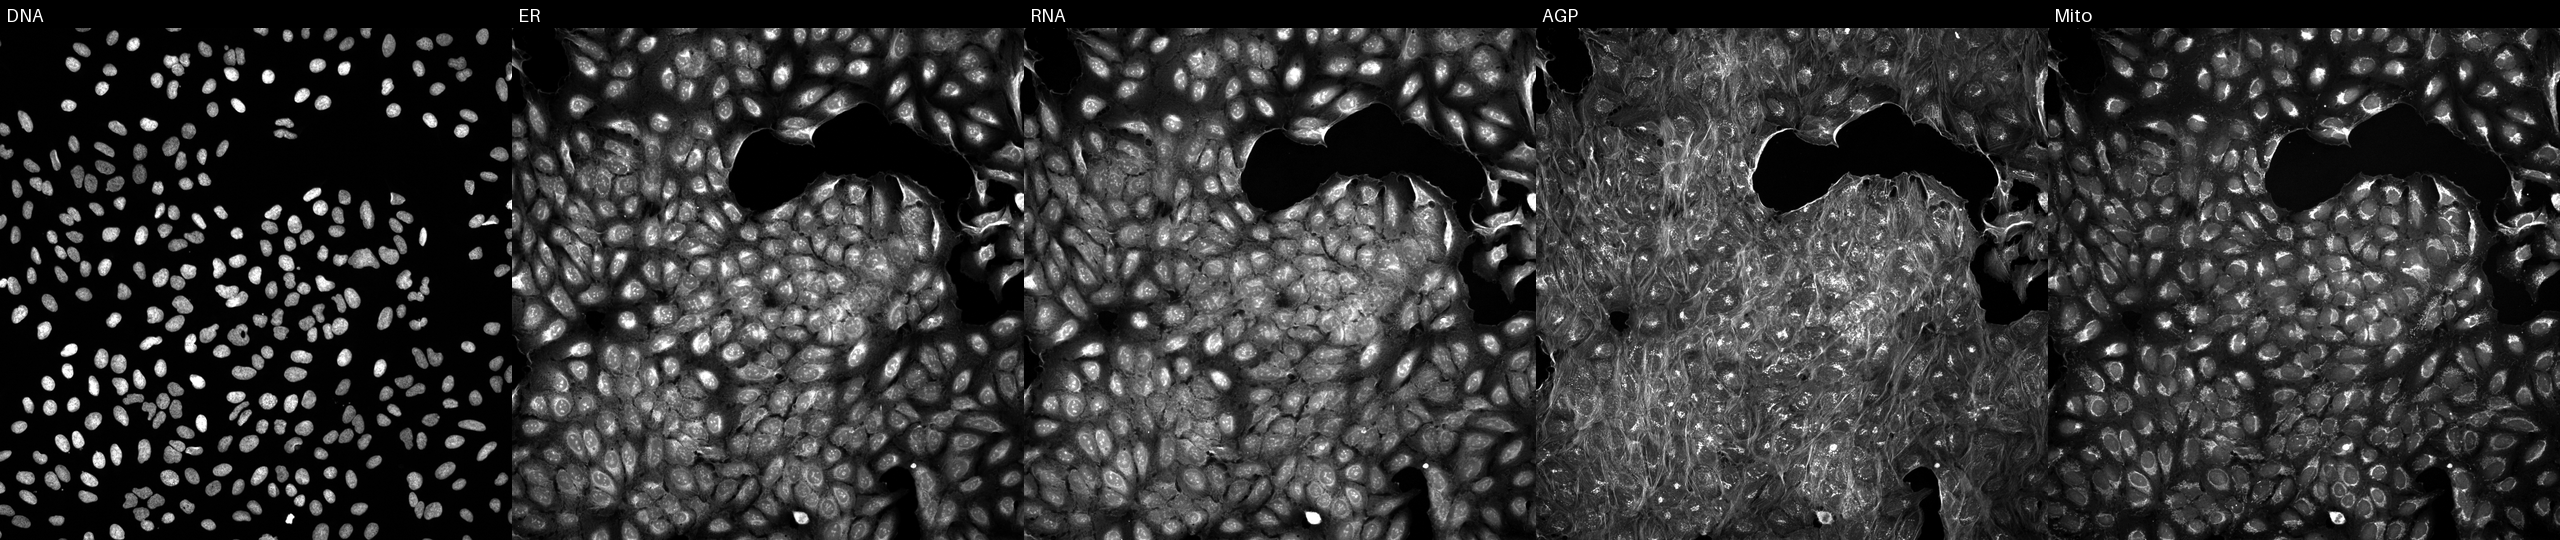
JUMP Cell Painting — TARGET2 plate. U2OS cells treated with a small-molecule compound [SMILES: OCC1OC(n2cnc3c2N=CNCC3O)CC1O] (JUMP id JCP2022_022191). From left to right: Hoechst 33342, concanavalin A, SYTO 14, phalloidin and WGA, MitoTracker.